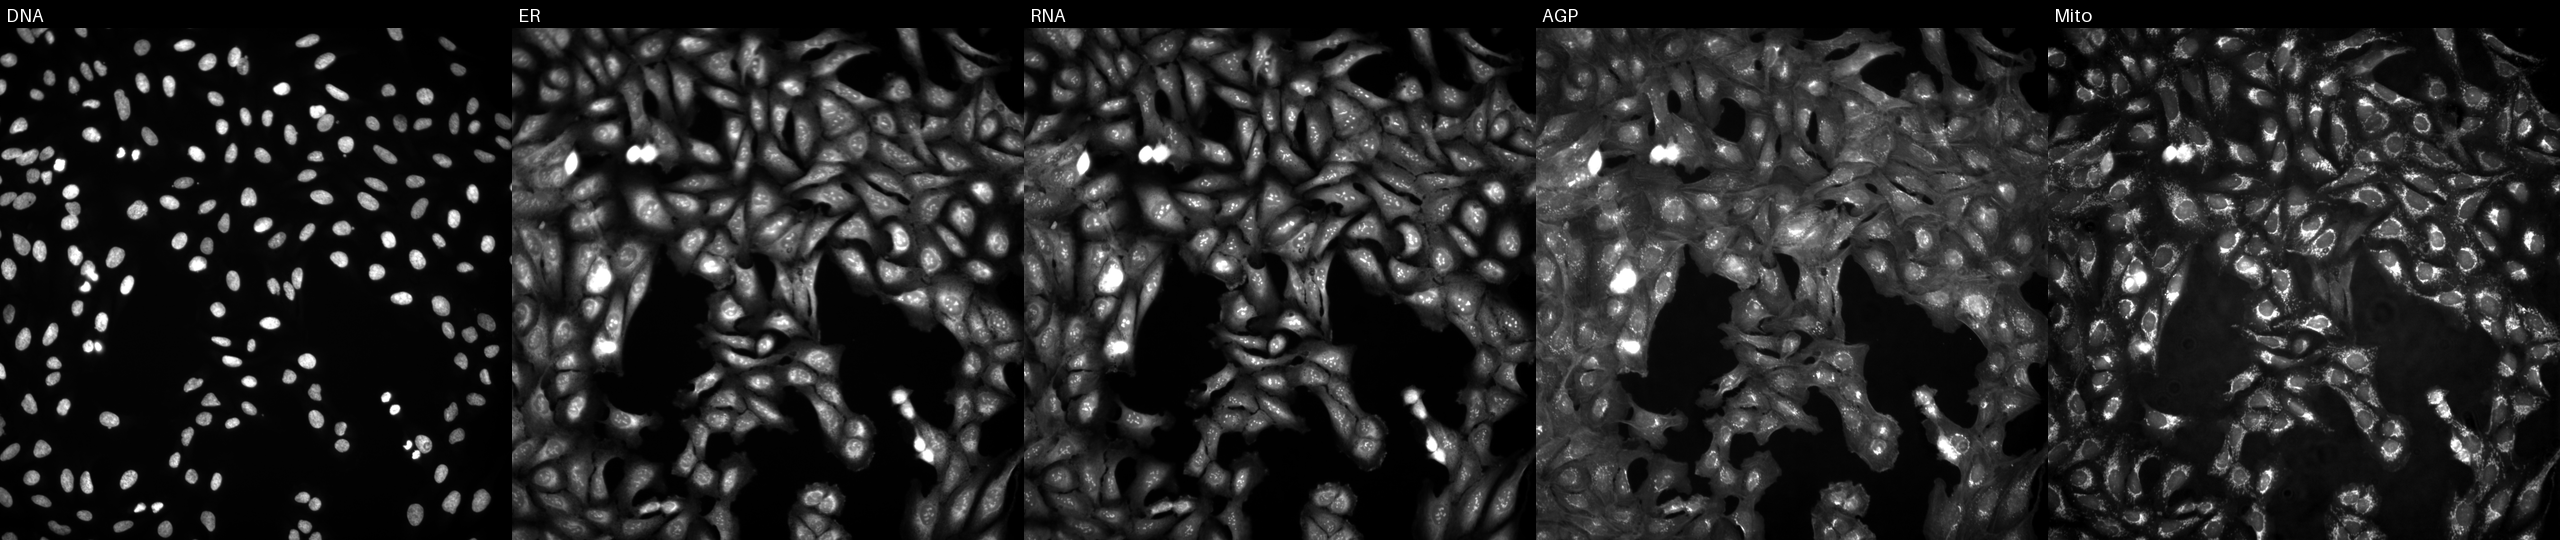
Five-channel Cell Painting image of U2OS cells untreated (empty-well control). The five panels, left to right, show DNA, ER, RNA, AGP, and Mito.